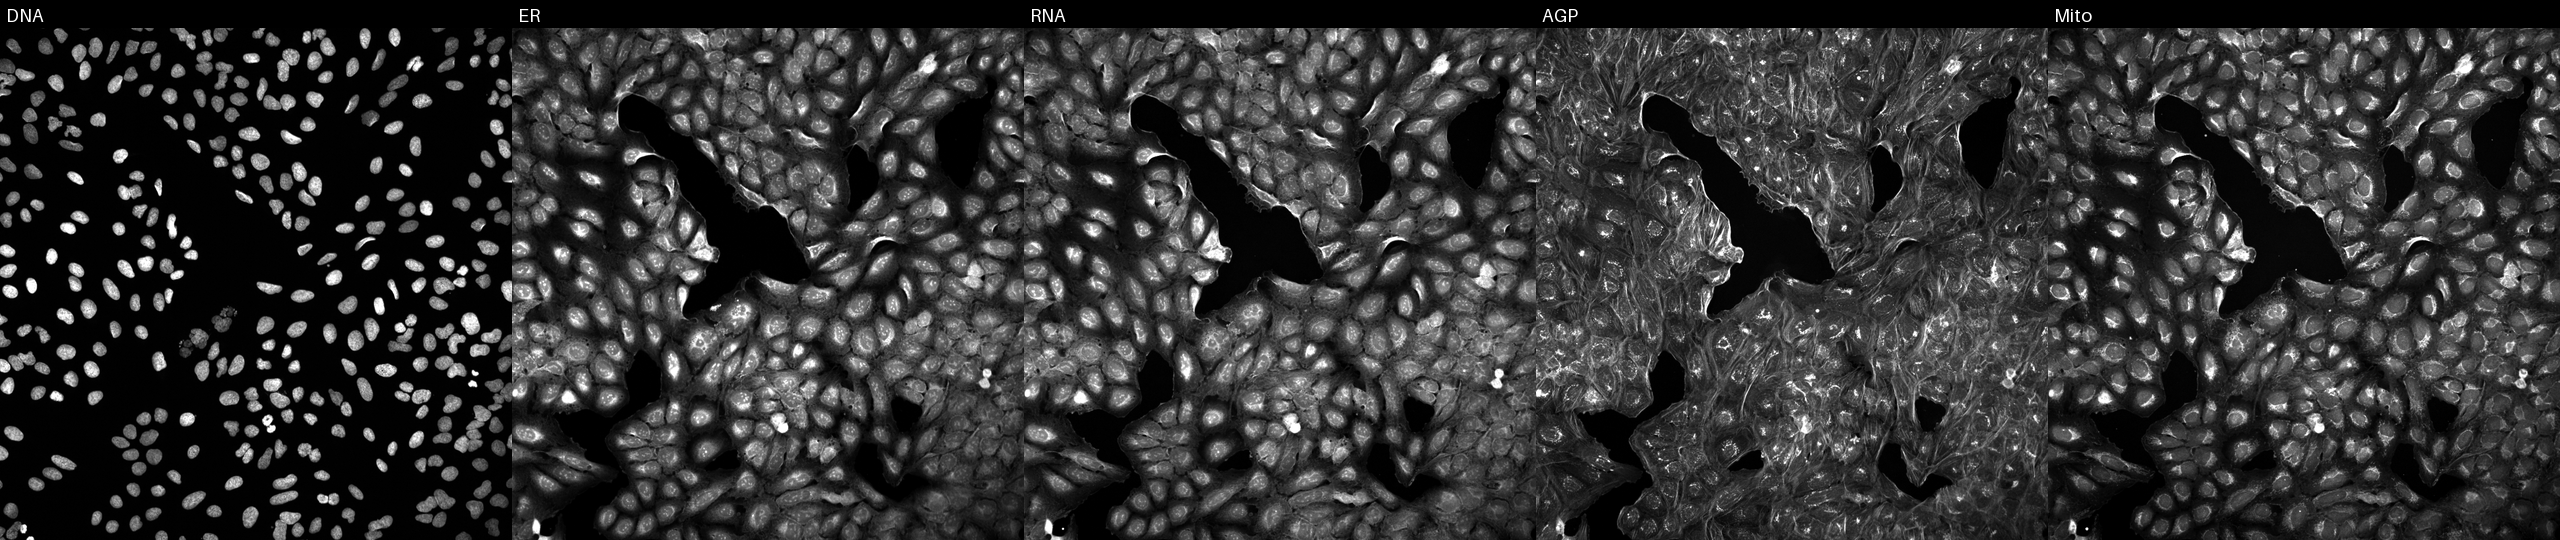
This image strip shows the five Cell Painting channels for a single field of U2OS cells perturbed with a small-molecule compound (JUMP id JCP2022_094181). The five panels, left to right, show Hoechst 33342, concanavalin A, SYTO 14, phalloidin and WGA, MitoTracker.